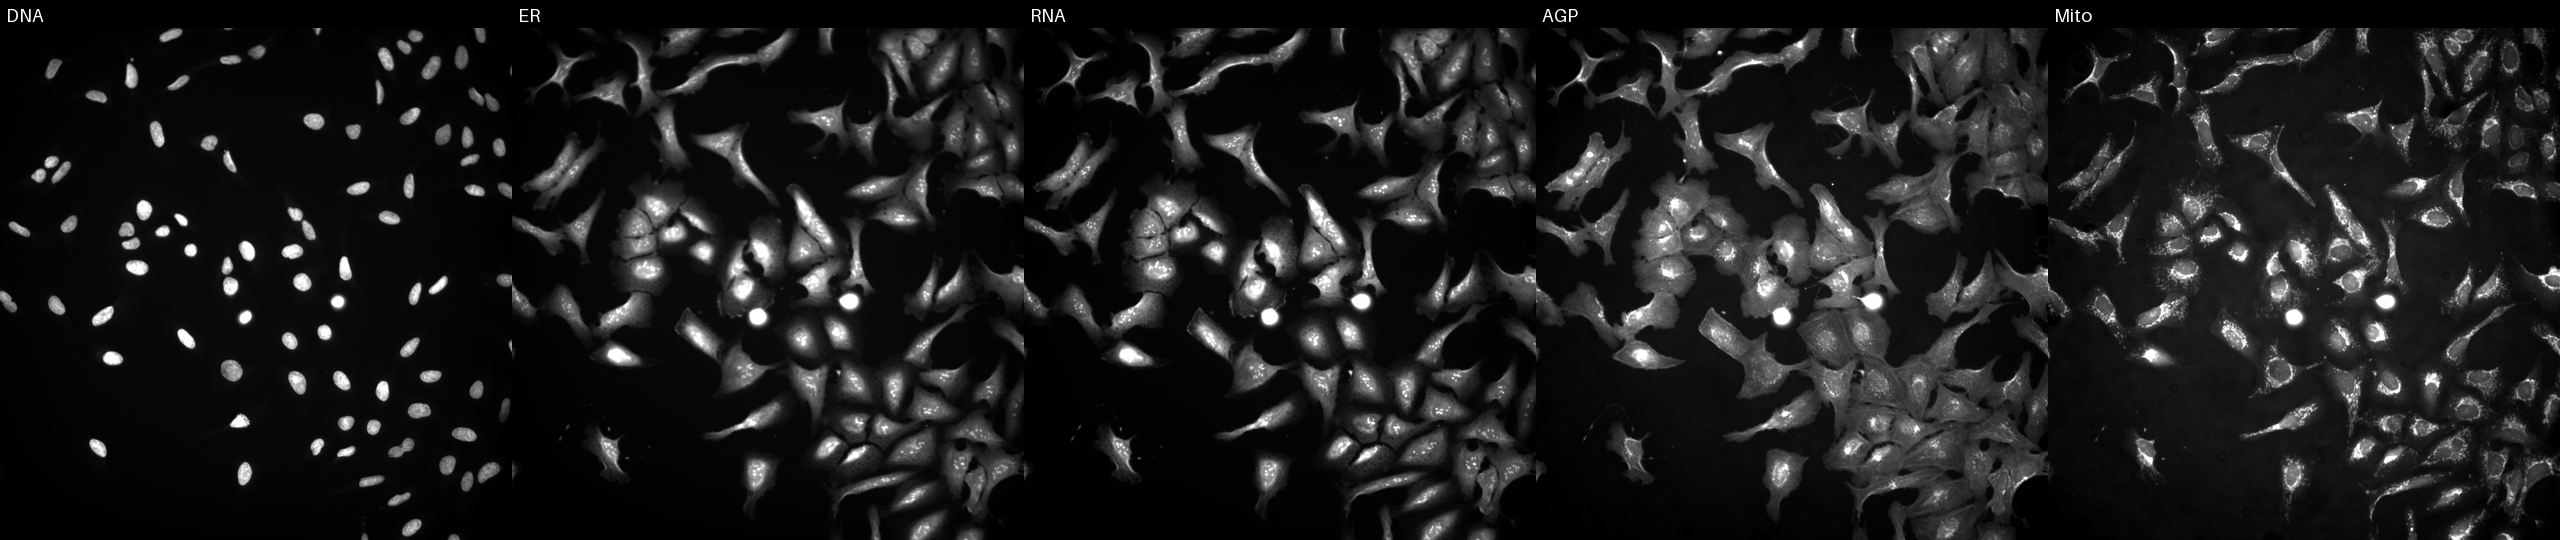
Five-channel Cell Painting image of U2OS cells transduced with an ORF construct for CREB1 (JUMP id JCP2022_900331). Channels (left→right): Hoechst 33342, concanavalin A, SYTO 14, phalloidin and WGA, MitoTracker.